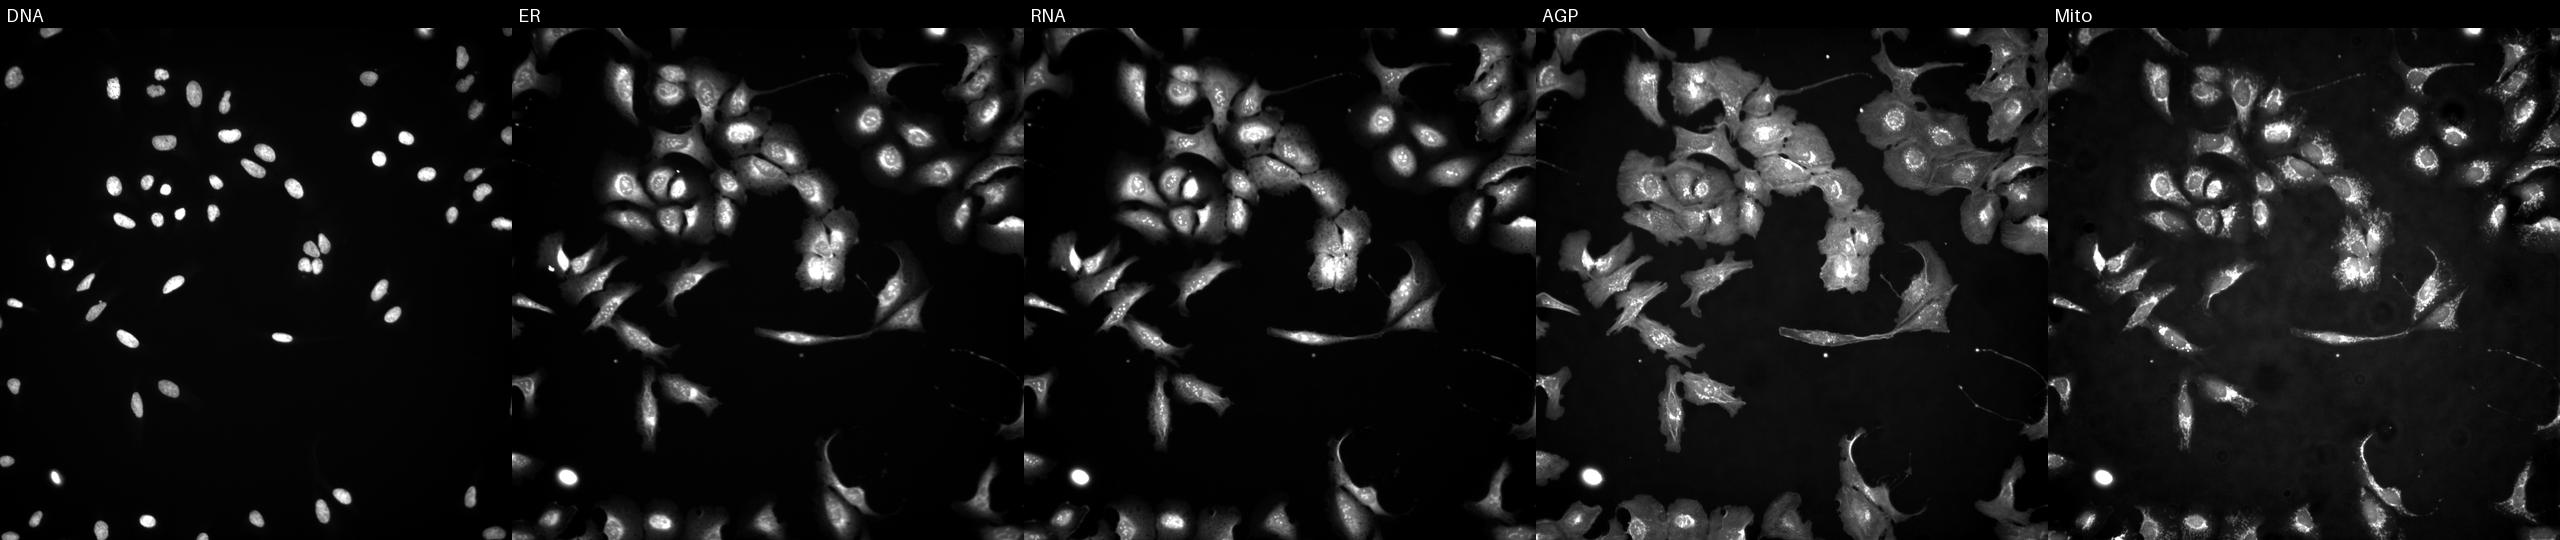
This image strip shows the five Cell Painting channels for a single field of U2OS cells transduced with an ORF construct for FGGY (JUMP id JCP2022_914108). The five panels, left to right, show Hoechst 33342, concanavalin A, SYTO 14, phalloidin and WGA, MitoTracker. Source 4, plate BR00123945, well A21.